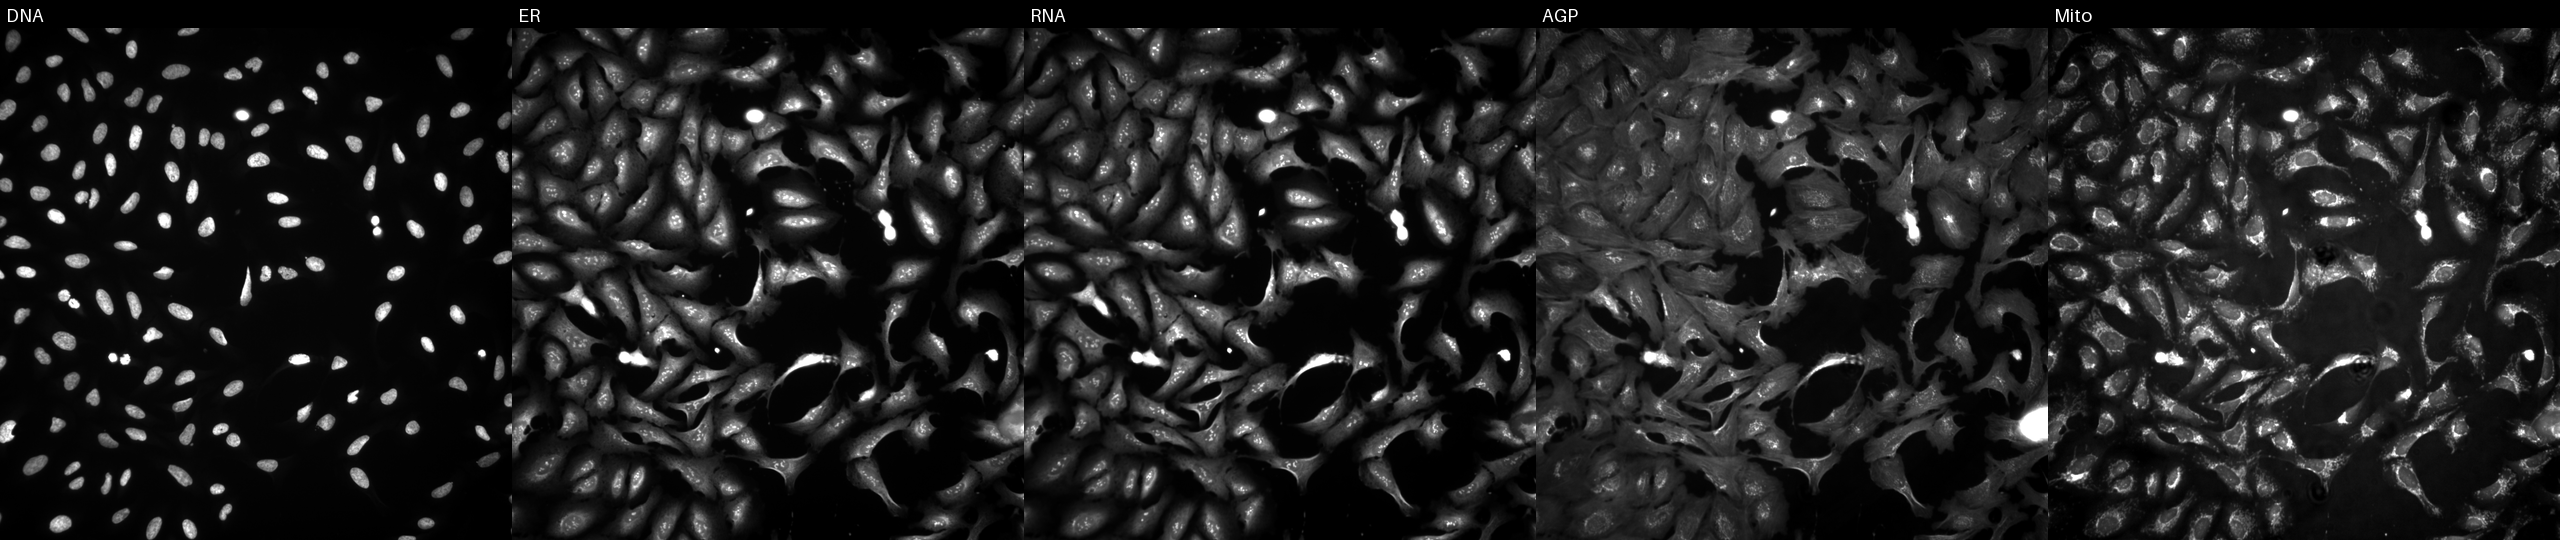
Five-channel Cell Painting image of U2OS cells transduced with an ORF construct for PDLIM5. Panels show, left to right, DNA (nuclei); ER (endoplasmic reticulum); RNA (nucleoli and cytoplasmic RNA); AGP (actin cytoskeleton, Golgi, and plasma membrane); Mito (mitochondria).